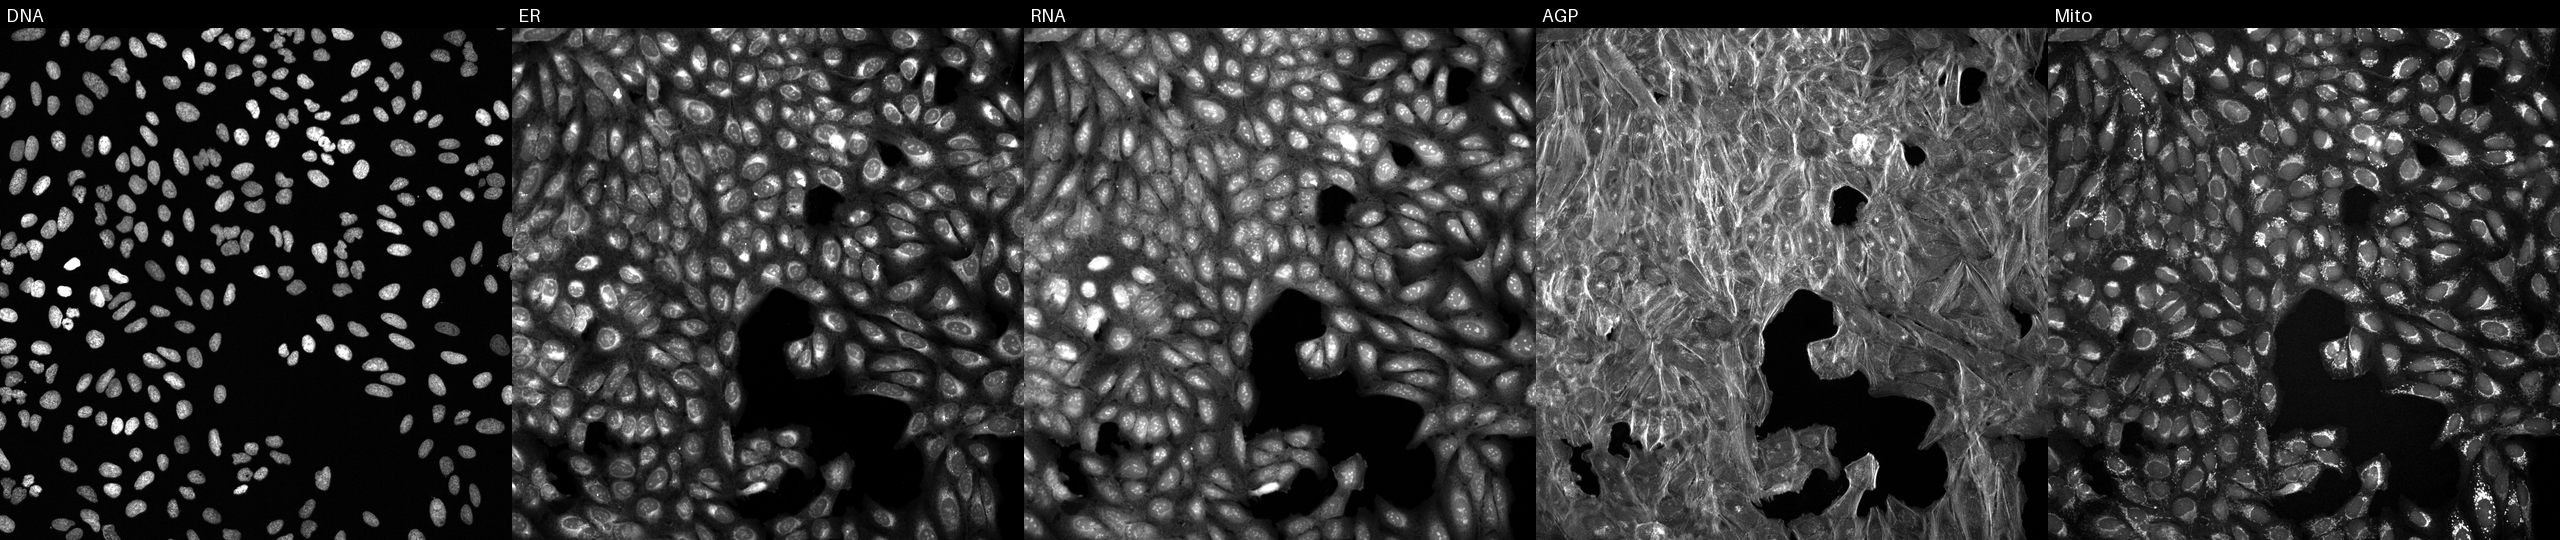
High-content fluorescence microscopy (Cell Painting). Cell line: U2OS. Perturbation: perturbed with a small-molecule compound (InChIKey DSLRVRBSNLHVBH-UHFFFAOYSA-N) [SMILES: OCc1ccc(CO)o1]. Panels show, left to right, DNA, ER, RNA, AGP, and Mito.